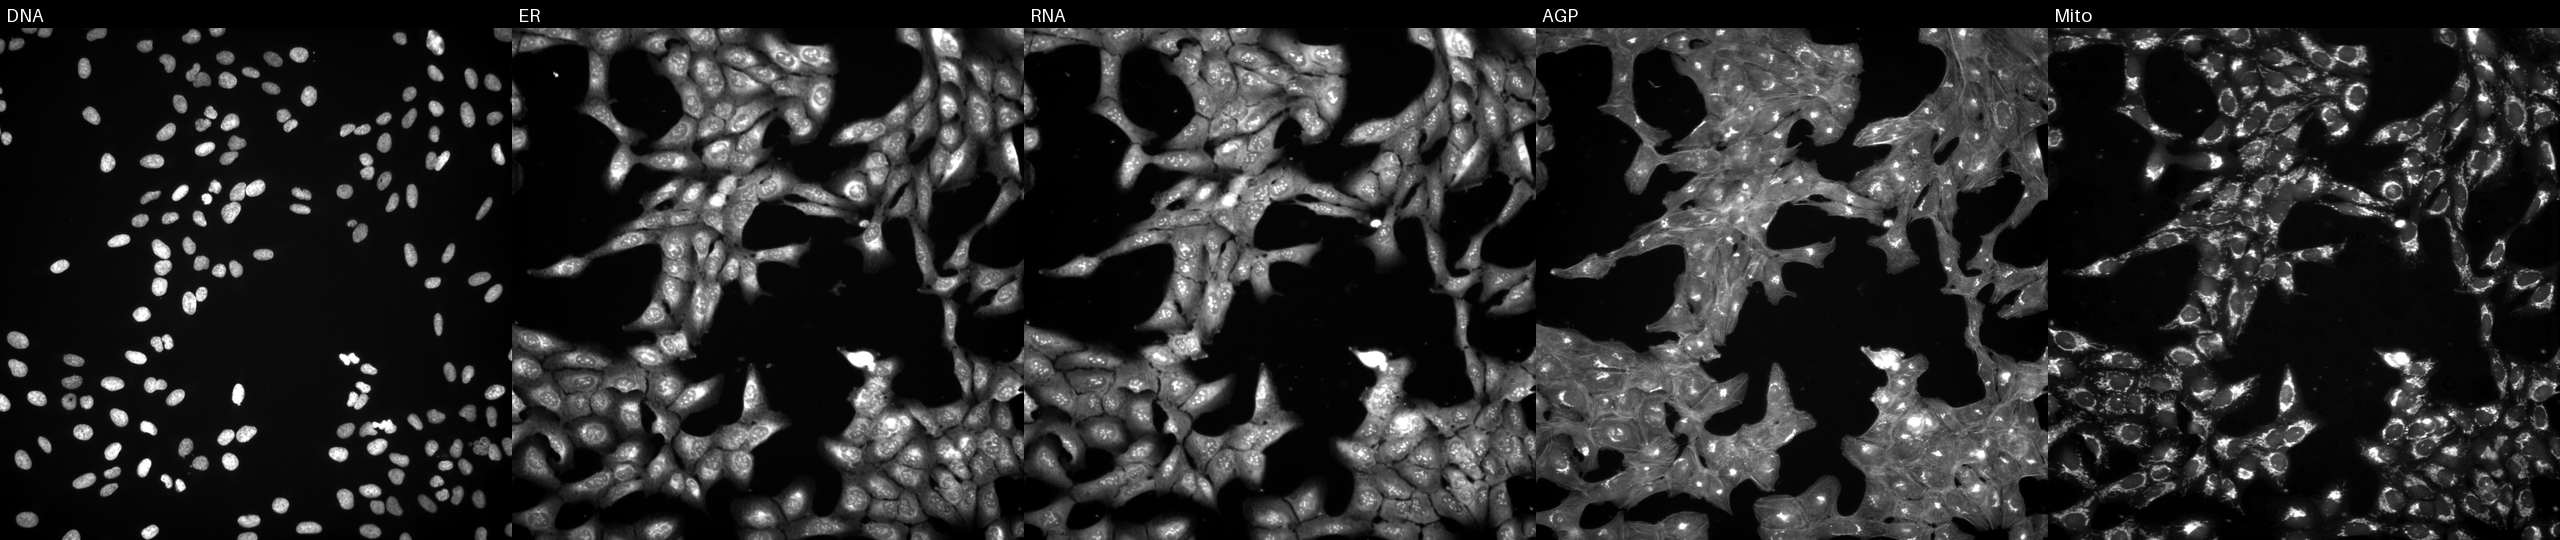
High-content fluorescence microscopy (Cell Painting). Cell line: U2OS. Perturbation: treated with a small-molecule compound (InChIKey NGCHLMIZZPPMQT-UHFFFAOYSA-N). The five panels, left to right, show DNA, ER, RNA, AGP, and Mito.